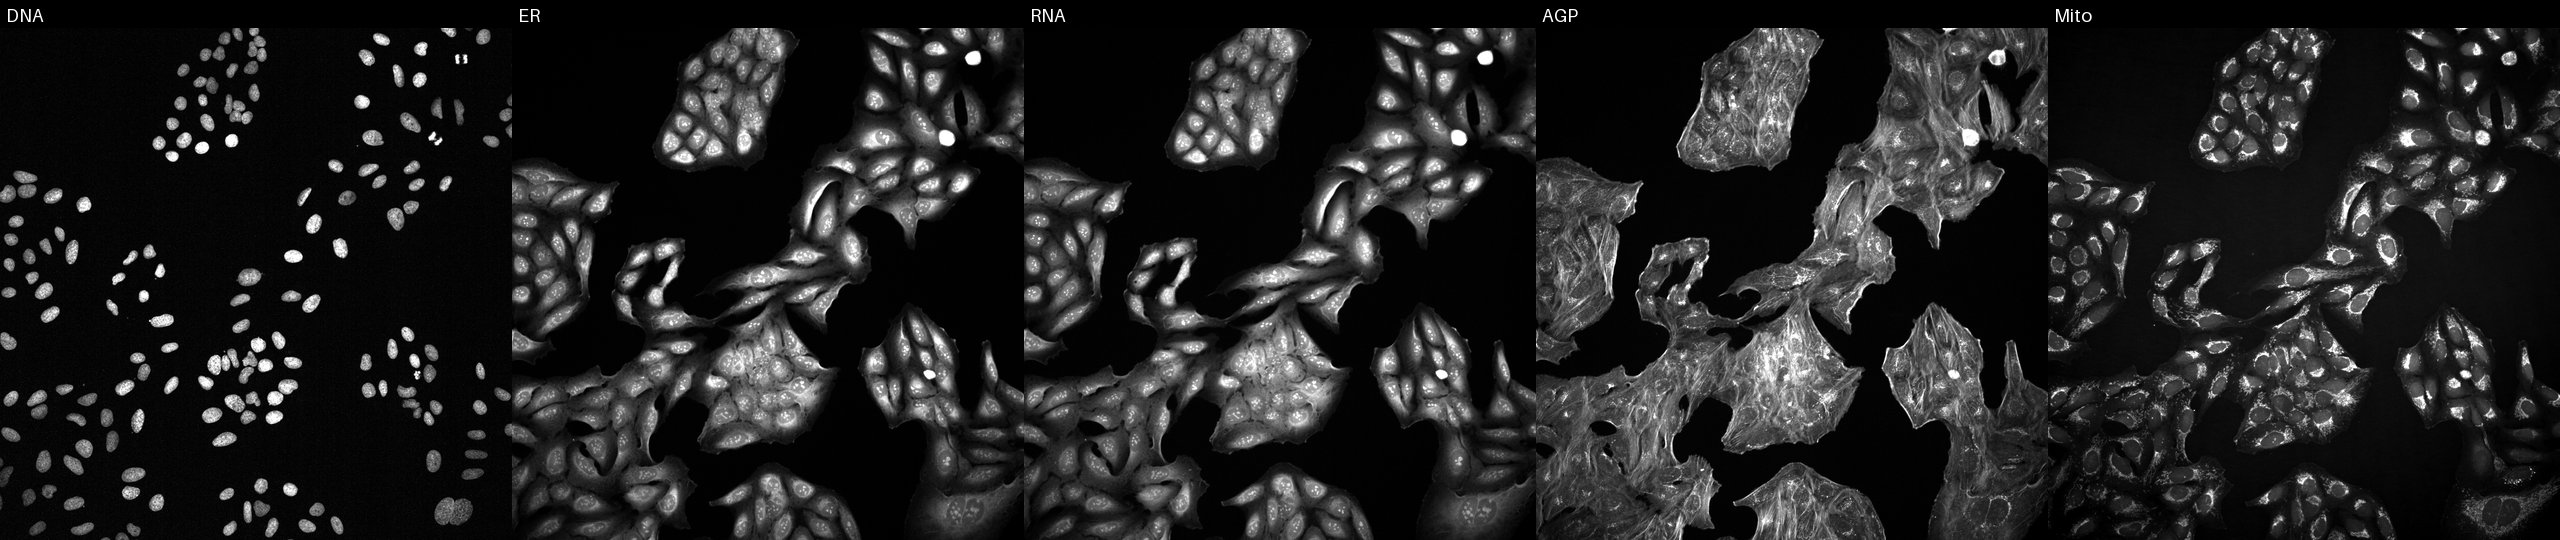
U2OS cells, Cell Painting assay, exposed to a small-molecule compound (InChIKey WATNXVHKRRTUFK-UHFFFAOYSA-N). From left to right: DNA (nuclei); ER (endoplasmic reticulum); RNA (nucleoli and cytoplasmic RNA); AGP (actin cytoskeleton, Golgi, and plasma membrane); Mito (mitochondria). Each panel is percentile-stretched 16-bit fluorescence.